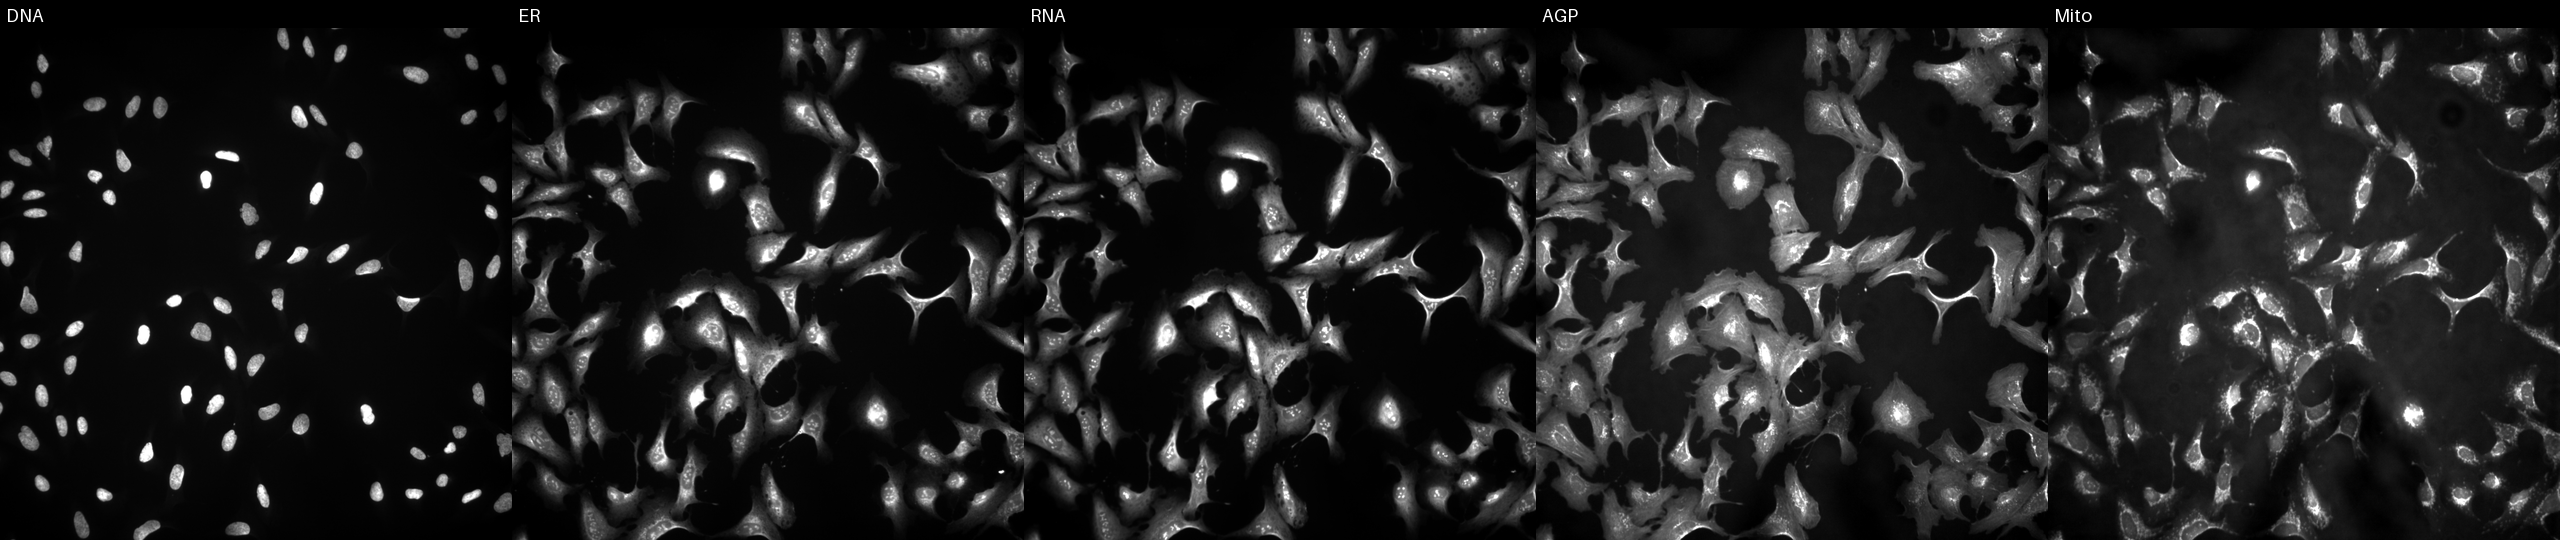
Channels (left→right): DNA, ER, RNA, AGP, and Mito. U2OS osteosarcoma cells transduced with an ORF construct for SLC9A3R2 (JUMP id JCP2022_906919). Cell Painting assay, JUMP-CP dataset. Source 4, plate BR00121543, well J12.